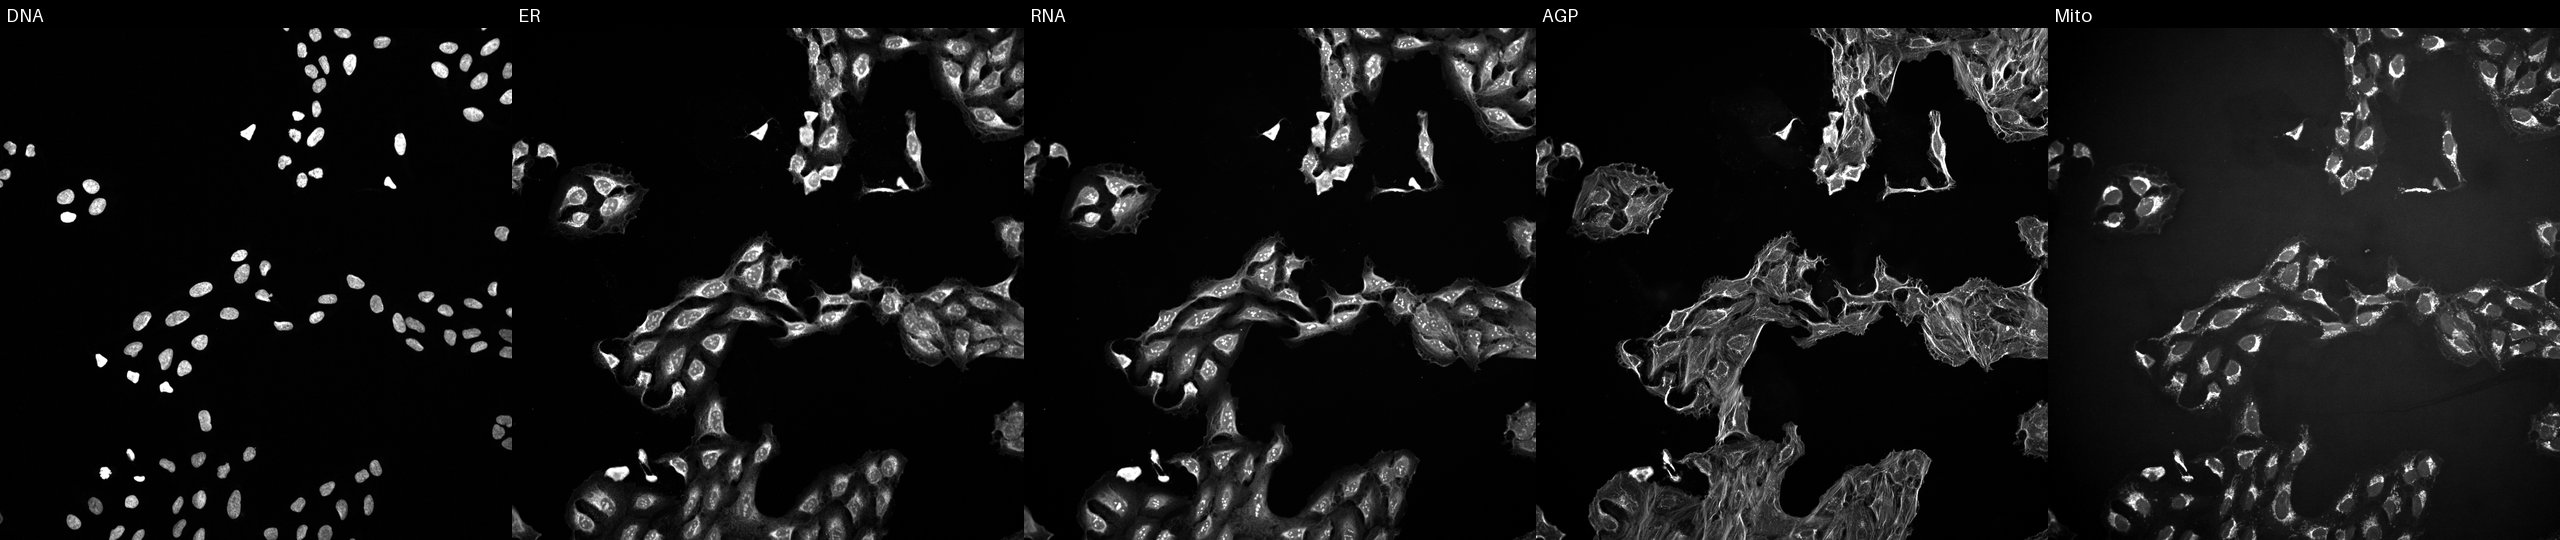
Five-channel Cell Painting image of U2OS cells treated with a small-molecule compound (InChIKey GMROZDPZEUVIGD-UHFFFAOYSA-N). The five panels, left to right, show Hoechst 33342, concanavalin A, SYTO 14, phalloidin and WGA, MitoTracker.